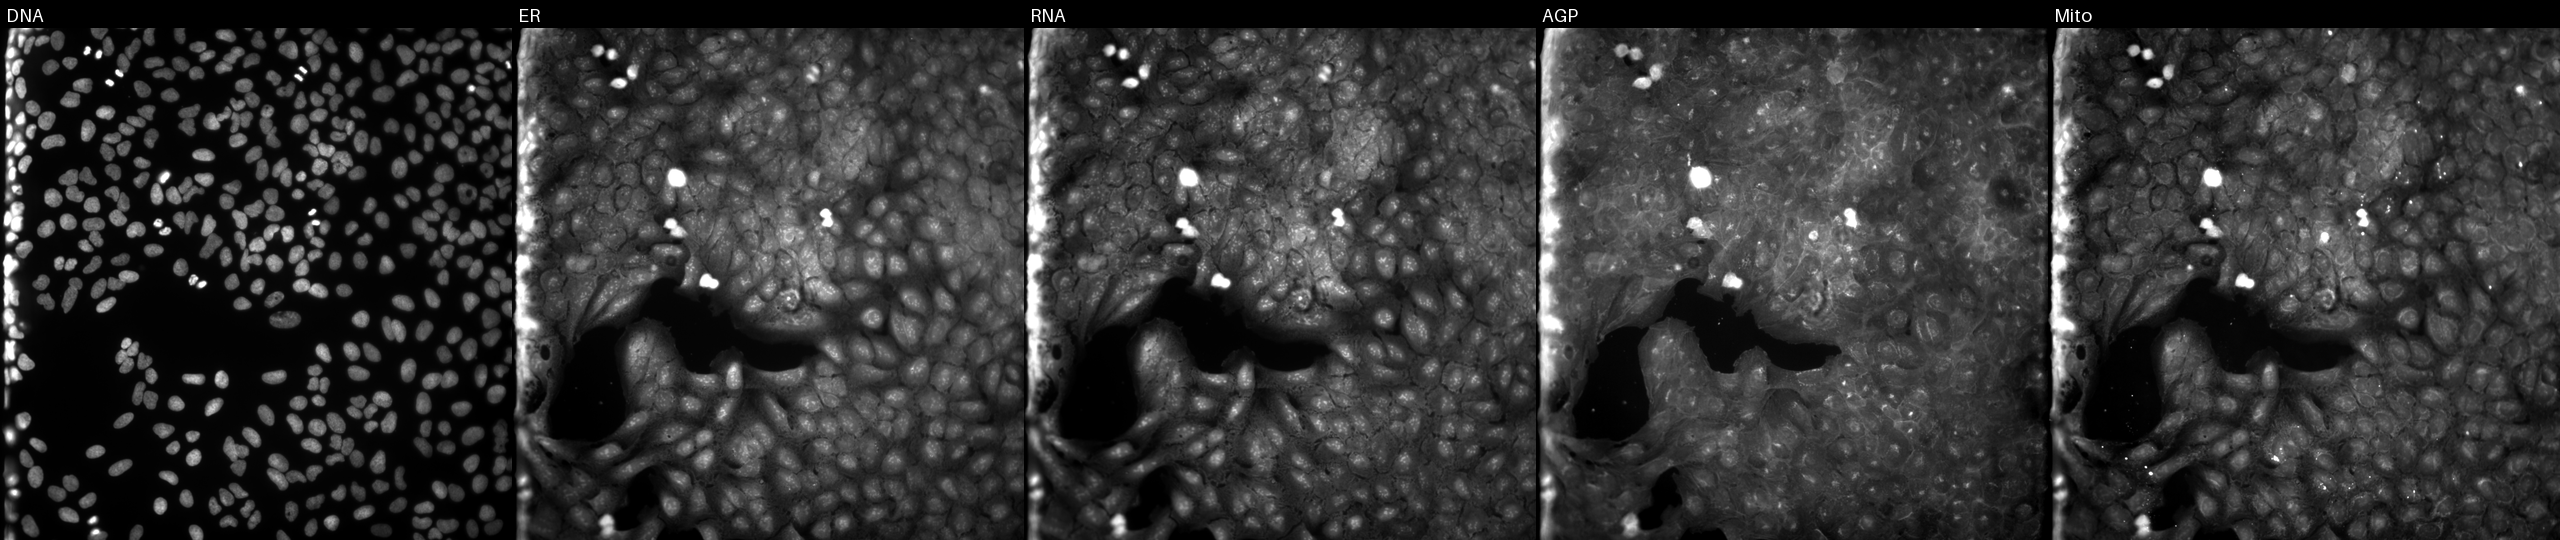
JUMP Cell Painting — COMPOUND plate. U2OS cells treated with a small-molecule compound (InChIKey HEKFXRGJKVCEPL-UHFFFAOYSA-N) (JUMP id JCP2022_029670). Channels (left→right): DNA (nuclei); ER (endoplasmic reticulum); RNA (nucleoli and cytoplasmic RNA); AGP (actin cytoskeleton, Golgi, and plasma membrane); Mito (mitochondria).